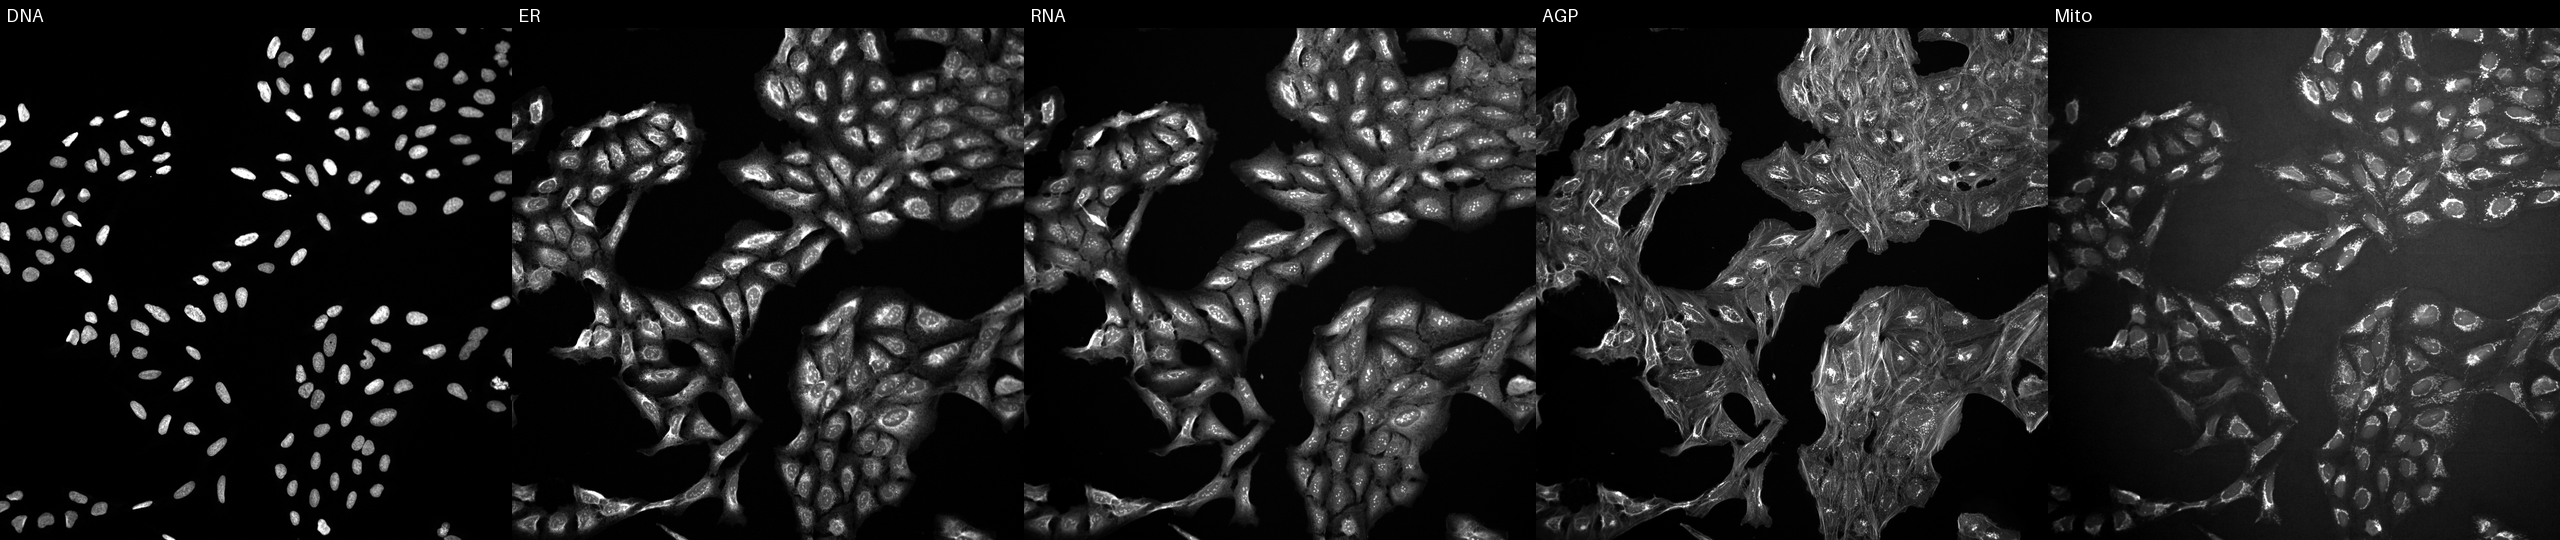
U2OS cells, Cell Painting assay, exposed to DMSO alone as a negative control (JUMP id JCP2022_033924). The five panels, left to right, show Hoechst 33342, concanavalin A, SYTO 14, phalloidin and WGA, MitoTracker. Each panel is percentile-stretched 16-bit fluorescence. Source 10, plate Dest210531-152324, well F23.